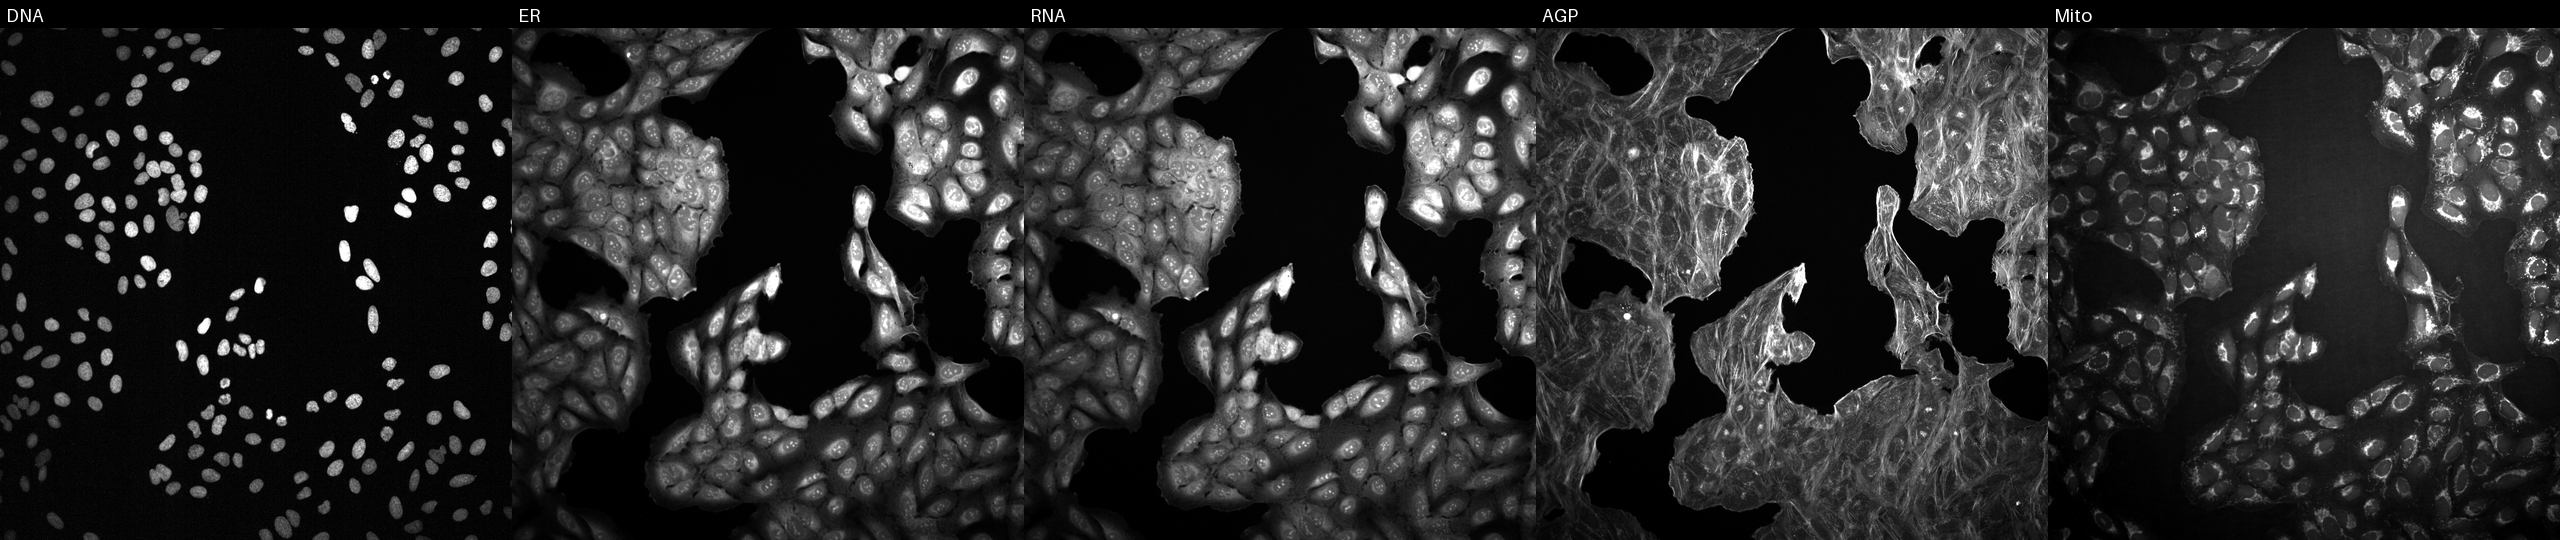
High-content fluorescence microscopy (Cell Painting). Cell line: U2OS. Perturbation: treated with DMSO vehicle only (negative control). The five panels, left to right, show Hoechst 33342, concanavalin A, SYTO 14, phalloidin and WGA, MitoTracker. Source 2, plate 1053601763, well I02.